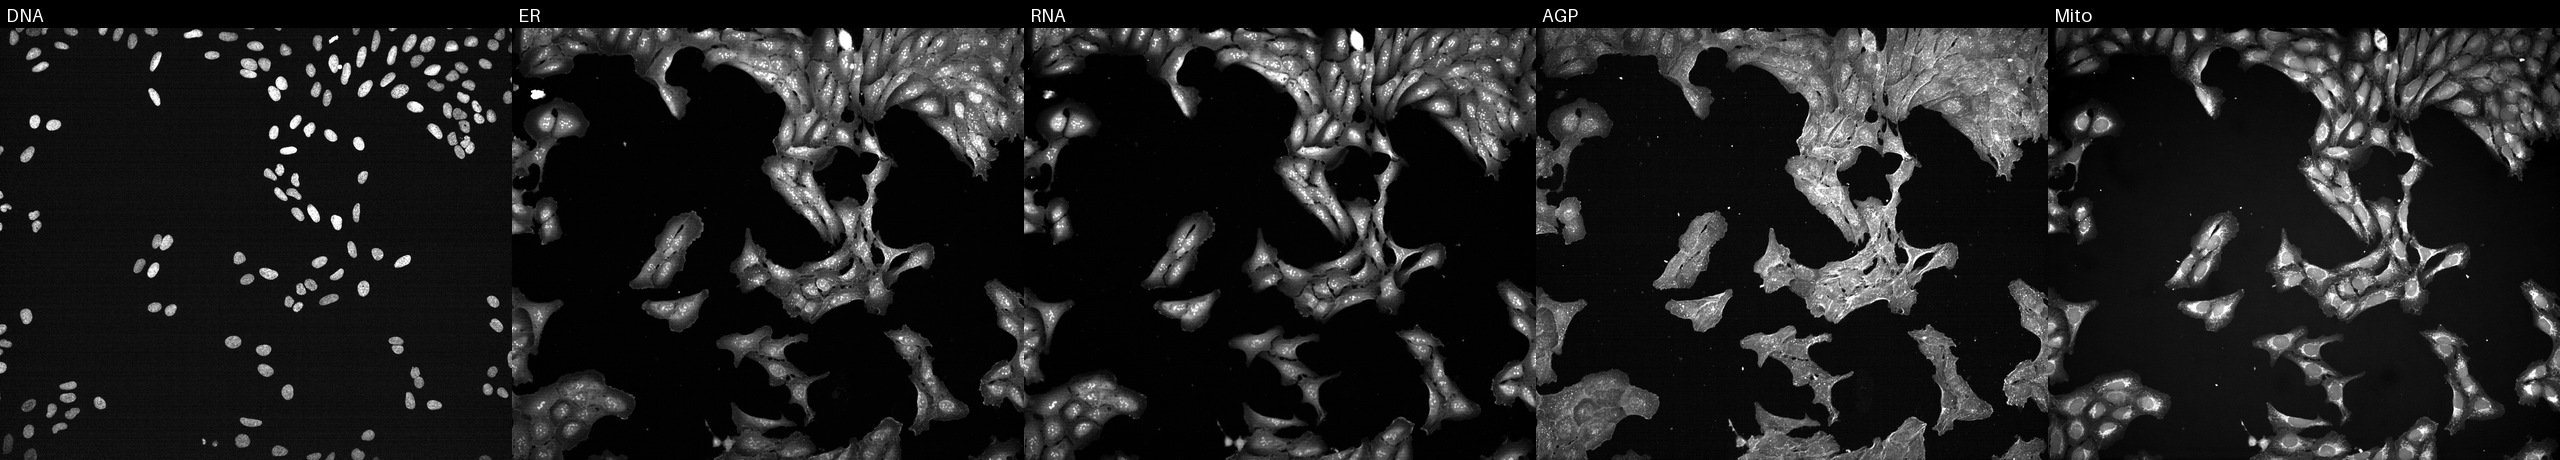
High-content fluorescence microscopy (Cell Painting). Cell line: U2OS. Perturbation: treated with a small-molecule compound (InChIKey KSCFJBIXMNOVSH-UHFFFAOYSA-N) [SMILES: Cn1c(=O)c2c(ncn2CC(O)CO)n(C)c1=O] (JUMP id JCP2022_046649). The five panels, left to right, show Hoechst 33342, concanavalin A, SYTO 14, phalloidin and WGA, MitoTracker. Source 7, plate CP2-SC1-25, well N13.